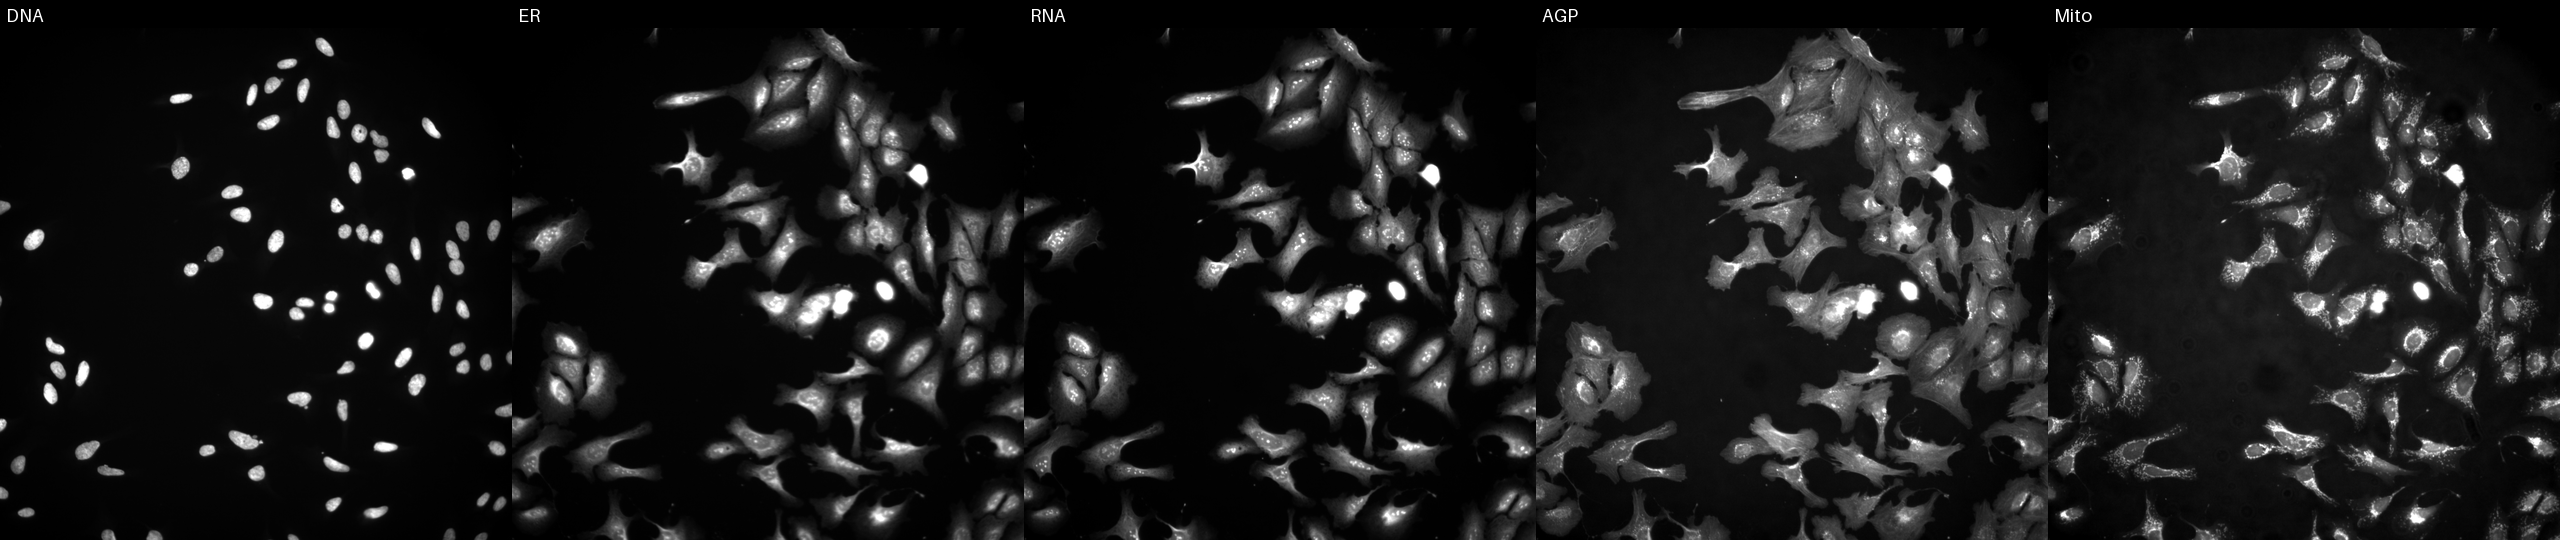
JUMP Cell Painting — ORF plate. U2OS cells overexpressing SERBP1 via ORF transduction. The five panels, left to right, show Hoechst 33342, concanavalin A, SYTO 14, phalloidin and WGA, MitoTracker.